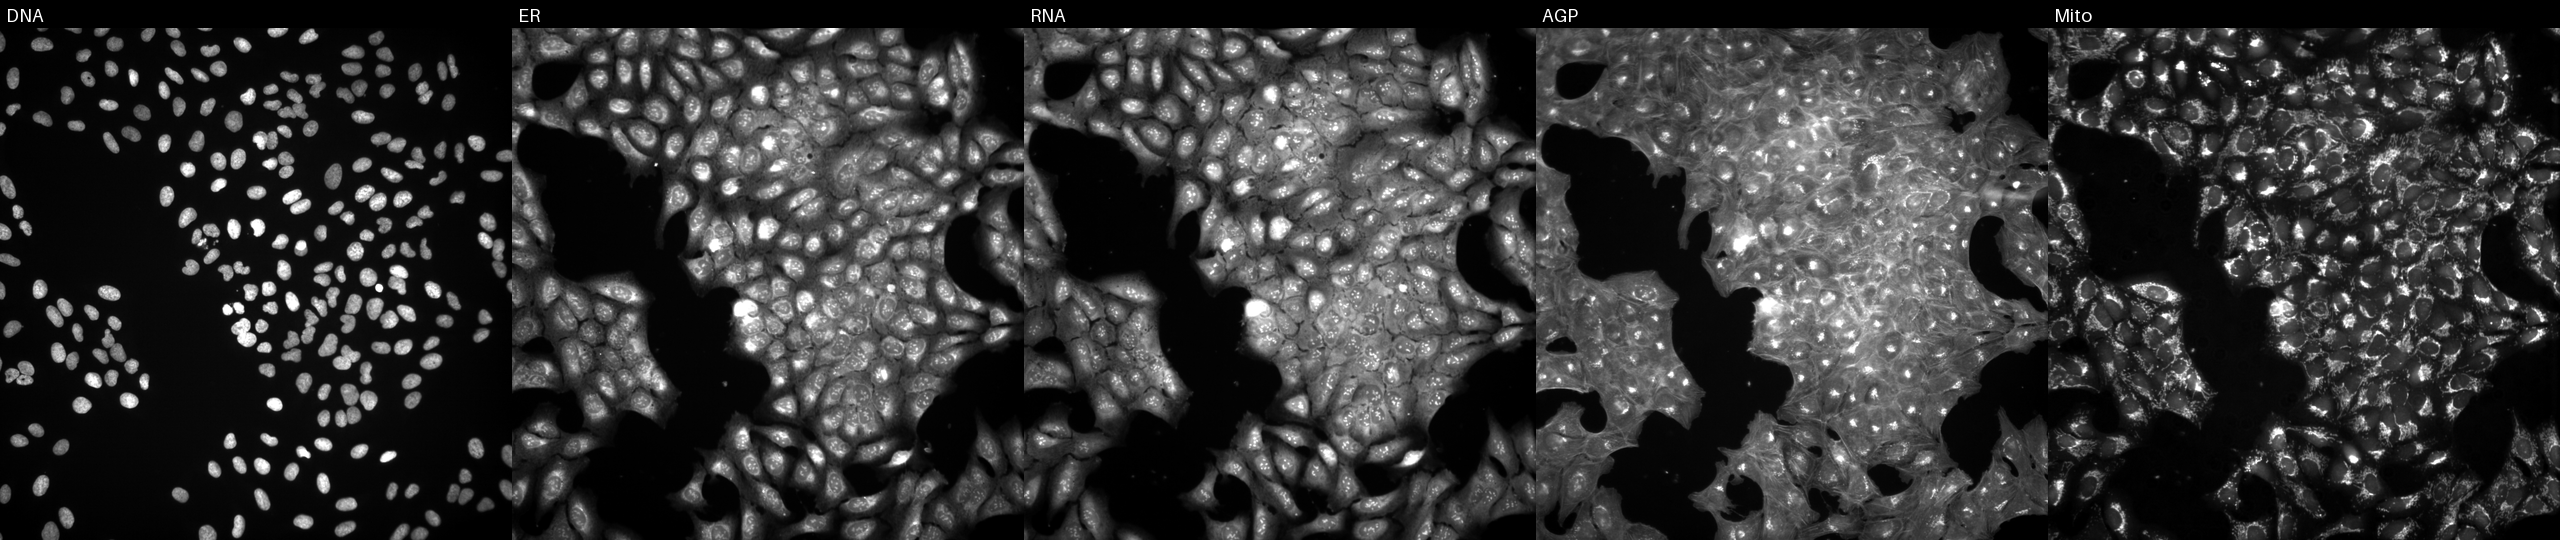
Channels (left→right): DNA, ER, RNA, AGP, and Mito. U2OS osteosarcoma cells perturbed with a small-molecule compound (InChIKey IZMYWEXQNFYSRZ-UHFFFAOYSA-N). Cell Painting assay, JUMP-CP dataset. Source 3, plate BR5867b3, well B04.